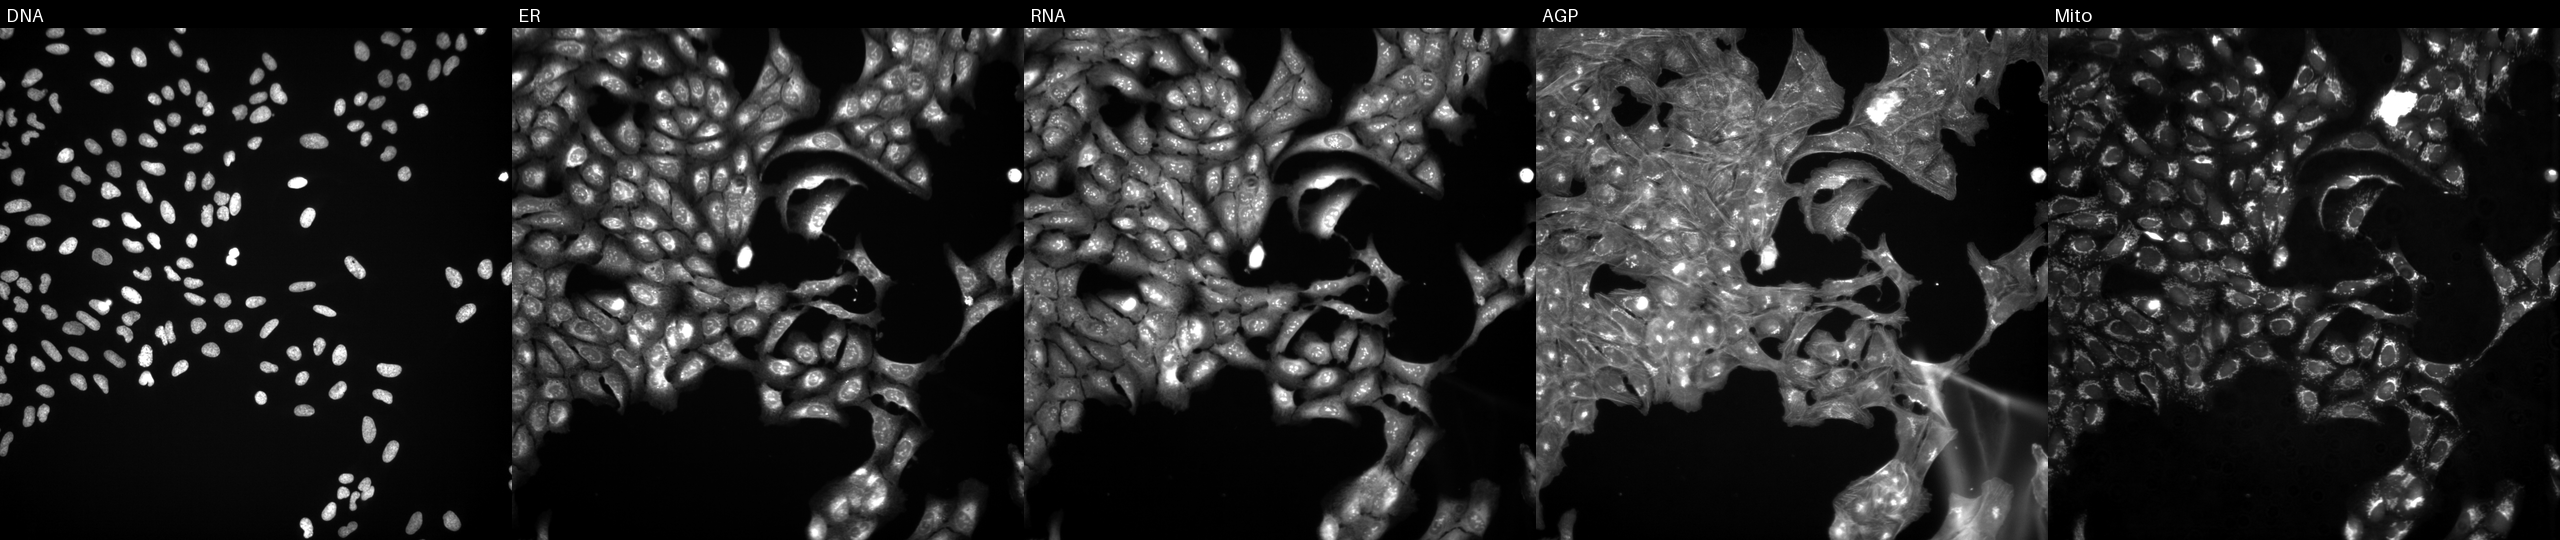
JUMP Cell Painting — COMPOUND plate. U2OS cells exposed to a small-molecule compound [SMILES: Cc1c(NC(=O)CCSc2ccc(Cl)cc2)c(=O)n(-c2ccccc2)n1C] (JUMP id JCP2022_019319). From left to right: DNA (nuclei); ER (endoplasmic reticulum); RNA (nucleoli and cytoplasmic RNA); AGP (actin cytoskeleton, Golgi, and plasma membrane); Mito (mitochondria). Source 3, plate BR5867b3, well A22.